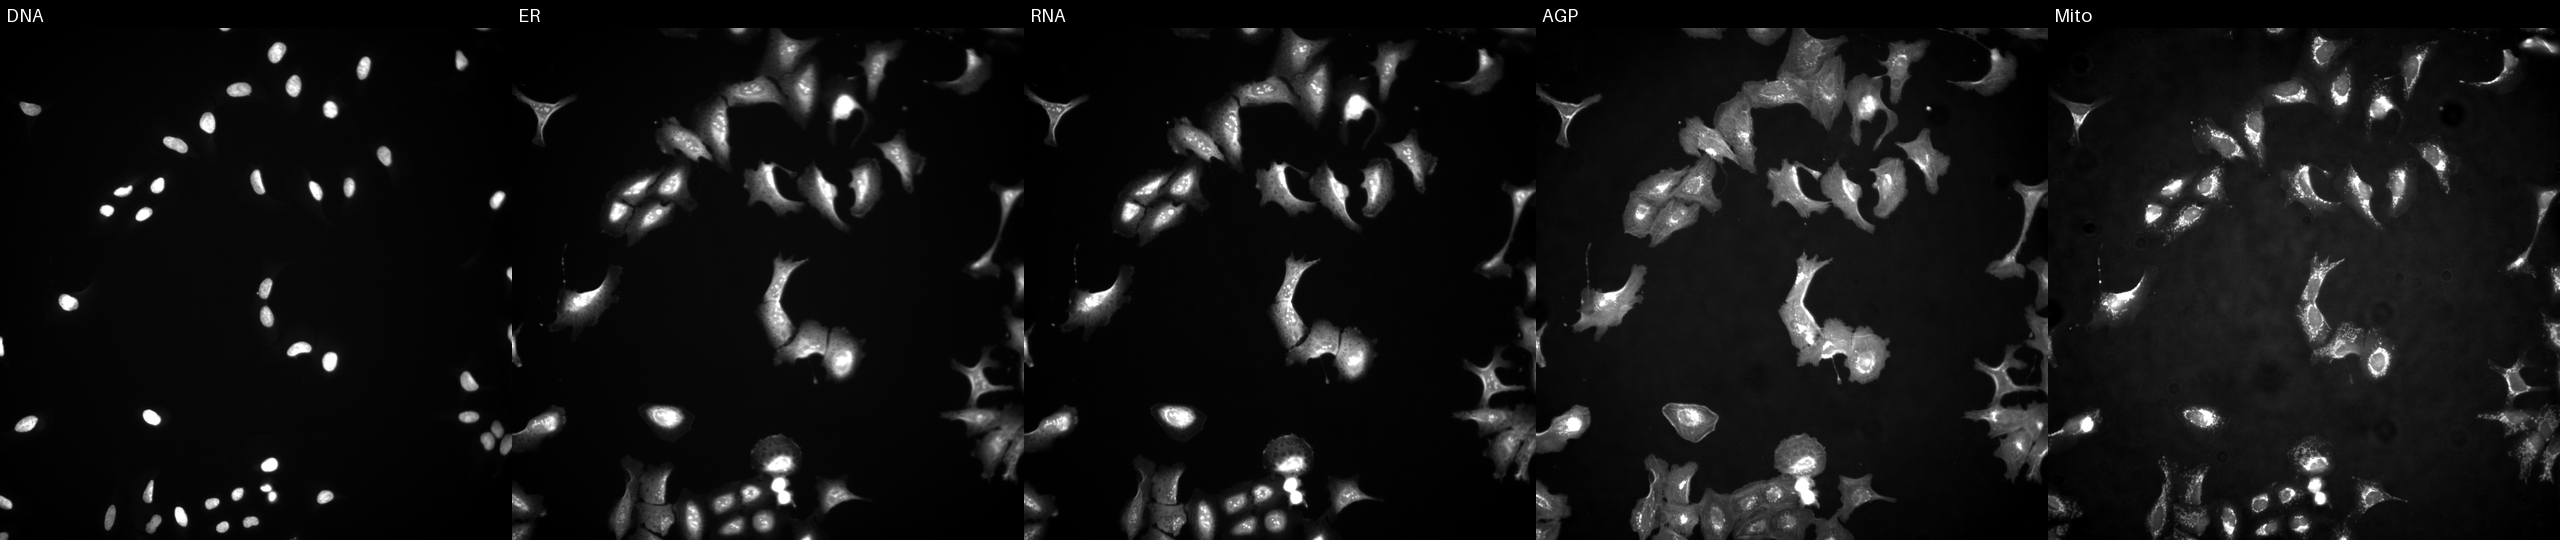
This image strip shows the five Cell Painting channels for a single field of U2OS cells expressing BFP (ORF negative control) (JUMP id JCP2022_915128). Channels (left→right): Hoechst 33342, concanavalin A, SYTO 14, phalloidin and WGA, MitoTracker. Source 4, plate BR00117035, well I22.